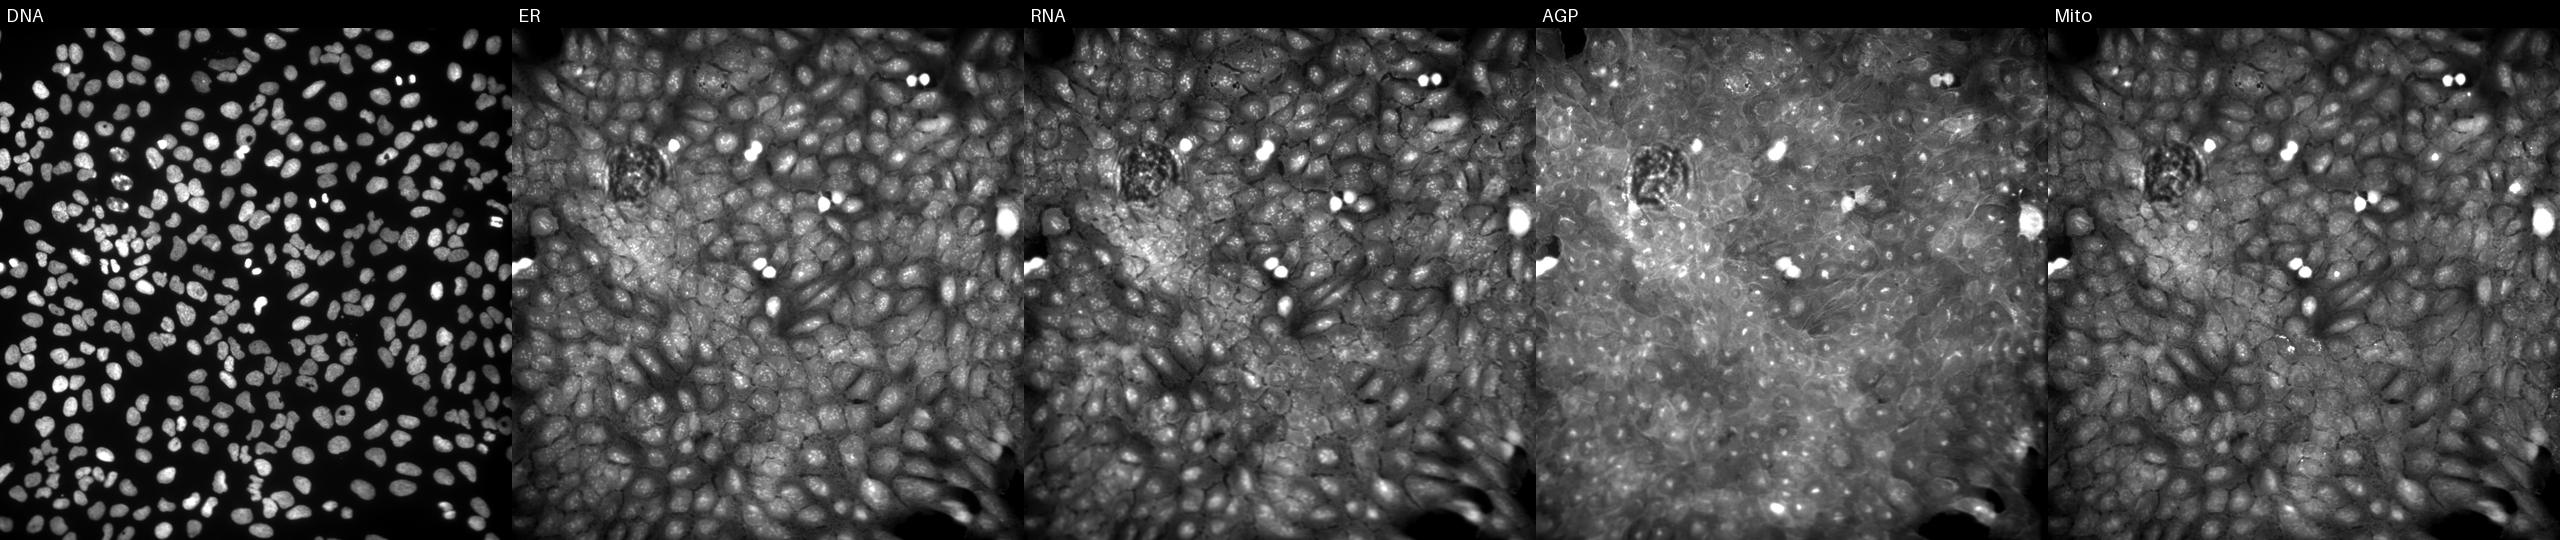
High-content fluorescence microscopy (Cell Painting). Cell line: U2OS. Perturbation: exposed to DMSO alone as a negative control (JUMP id JCP2022_033924). The five panels, left to right, show Hoechst 33342, concanavalin A, SYTO 14, phalloidin and WGA, MitoTracker. Source 9, plate GR00003382, well AA26.